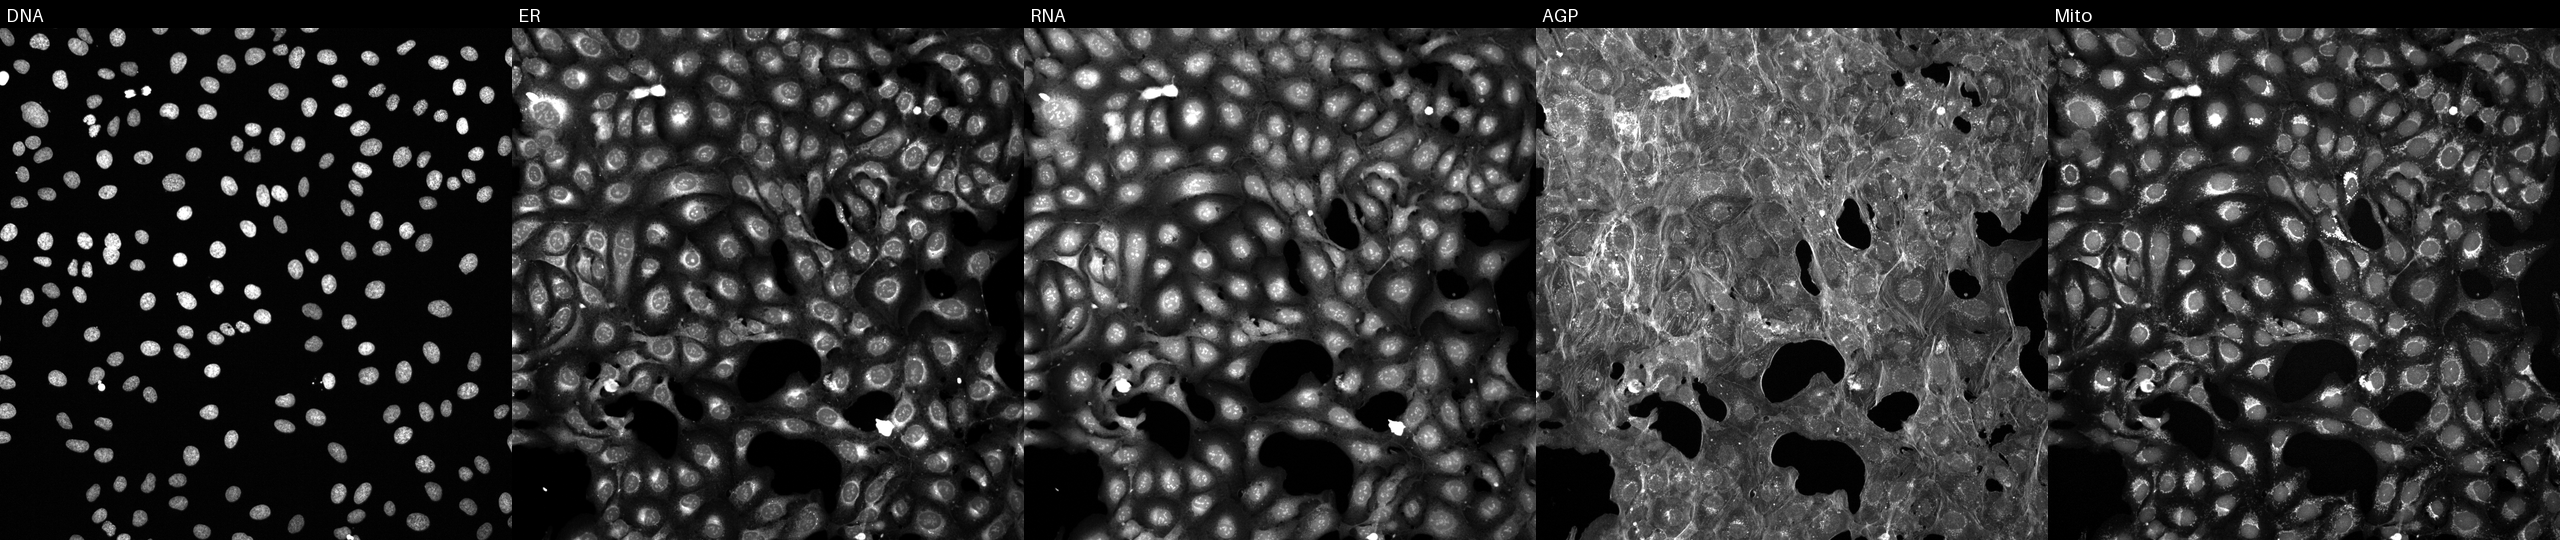
JUMP Cell Painting — TARGET2 plate. U2OS cells perturbed with a small-molecule compound (JUMP id JCP2022_024824). The five panels, left to right, show Hoechst 33342, concanavalin A, SYTO 14, phalloidin and WGA, MitoTracker.